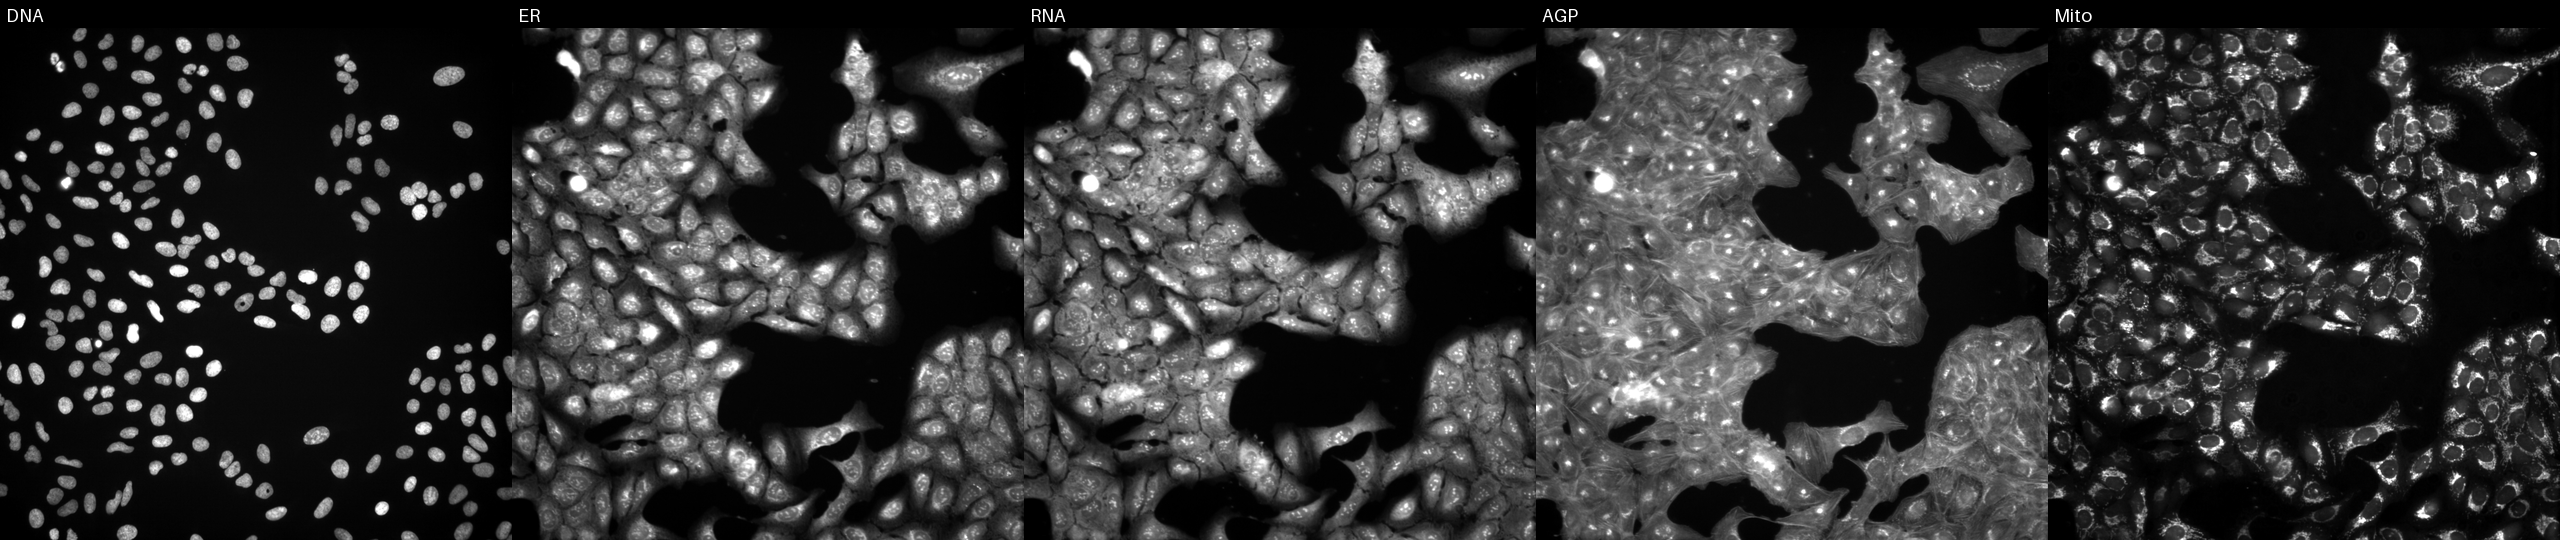
JUMP Cell Painting — COMPOUND plate. U2OS cells untreated (empty-well control). Channels (left→right): Hoechst 33342, concanavalin A, SYTO 14, phalloidin and WGA, MitoTracker. Source 3, plate BR5867b3, well I09.